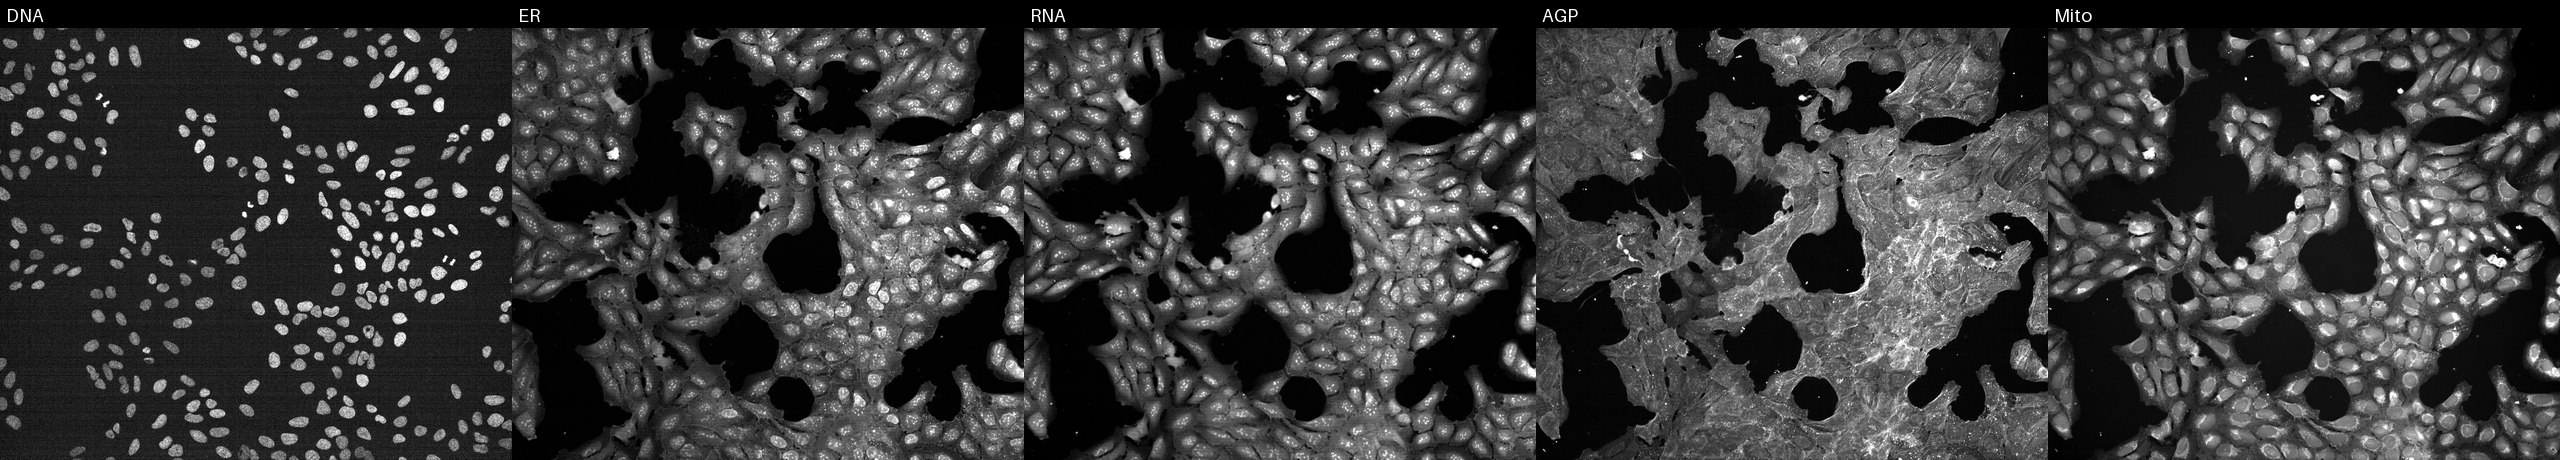
Panels show, left to right, DNA (nuclei); ER (endoplasmic reticulum); RNA (nucleoli and cytoplasmic RNA); AGP (actin cytoskeleton, Golgi, and plasma membrane); Mito (mitochondria). U2OS osteosarcoma cells treated with a small-molecule compound (InChIKey RIKMMFOAQPJVMX-UHFFFAOYSA-N). Cell Painting assay, JUMP-CP dataset.